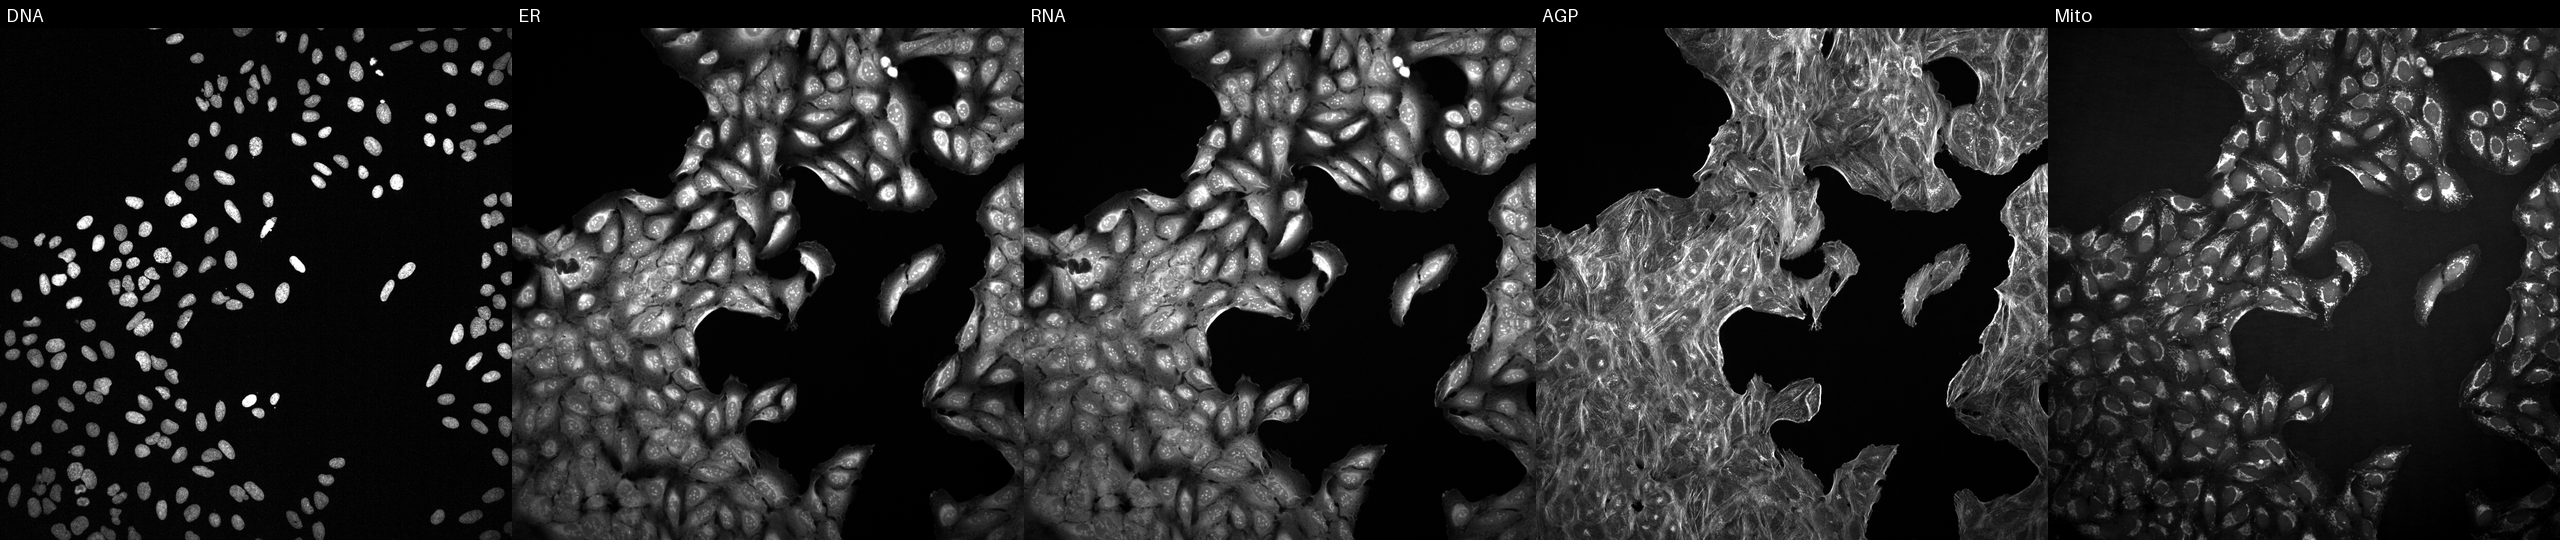
This image strip shows the five Cell Painting channels for a single field of U2OS cells treated with a small-molecule compound (InChIKey OHVZEUWNCKWKDN-UHFFFAOYSA-N) (JUMP id JCP2022_063906). Channels (left→right): Hoechst 33342, concanavalin A, SYTO 14, phalloidin and WGA, MitoTracker.